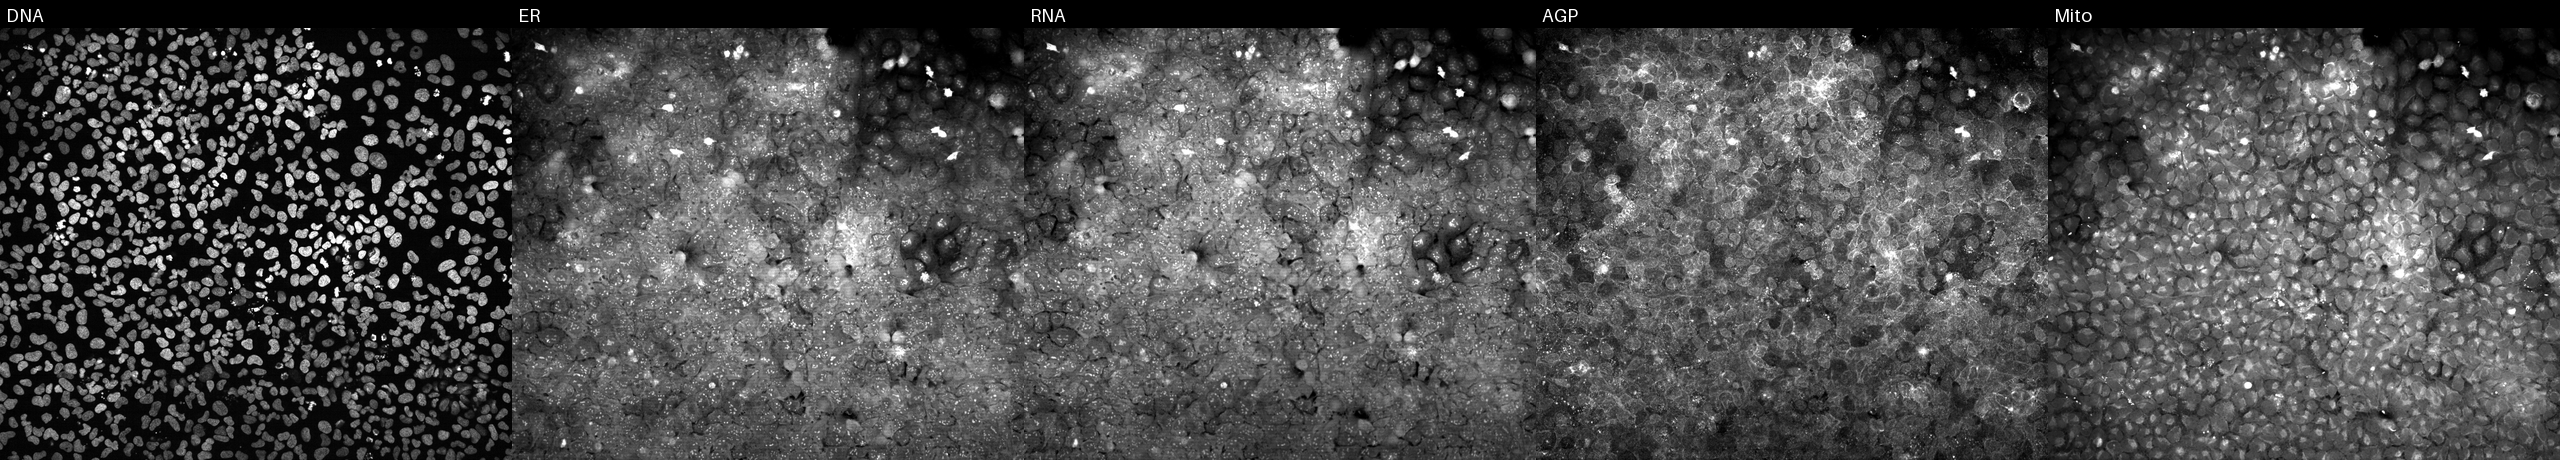
Five-channel Cell Painting image of U2OS cells with SLC6A14 knocked out by CRISPR. The five panels, left to right, show DNA, ER, RNA, AGP, and Mito.